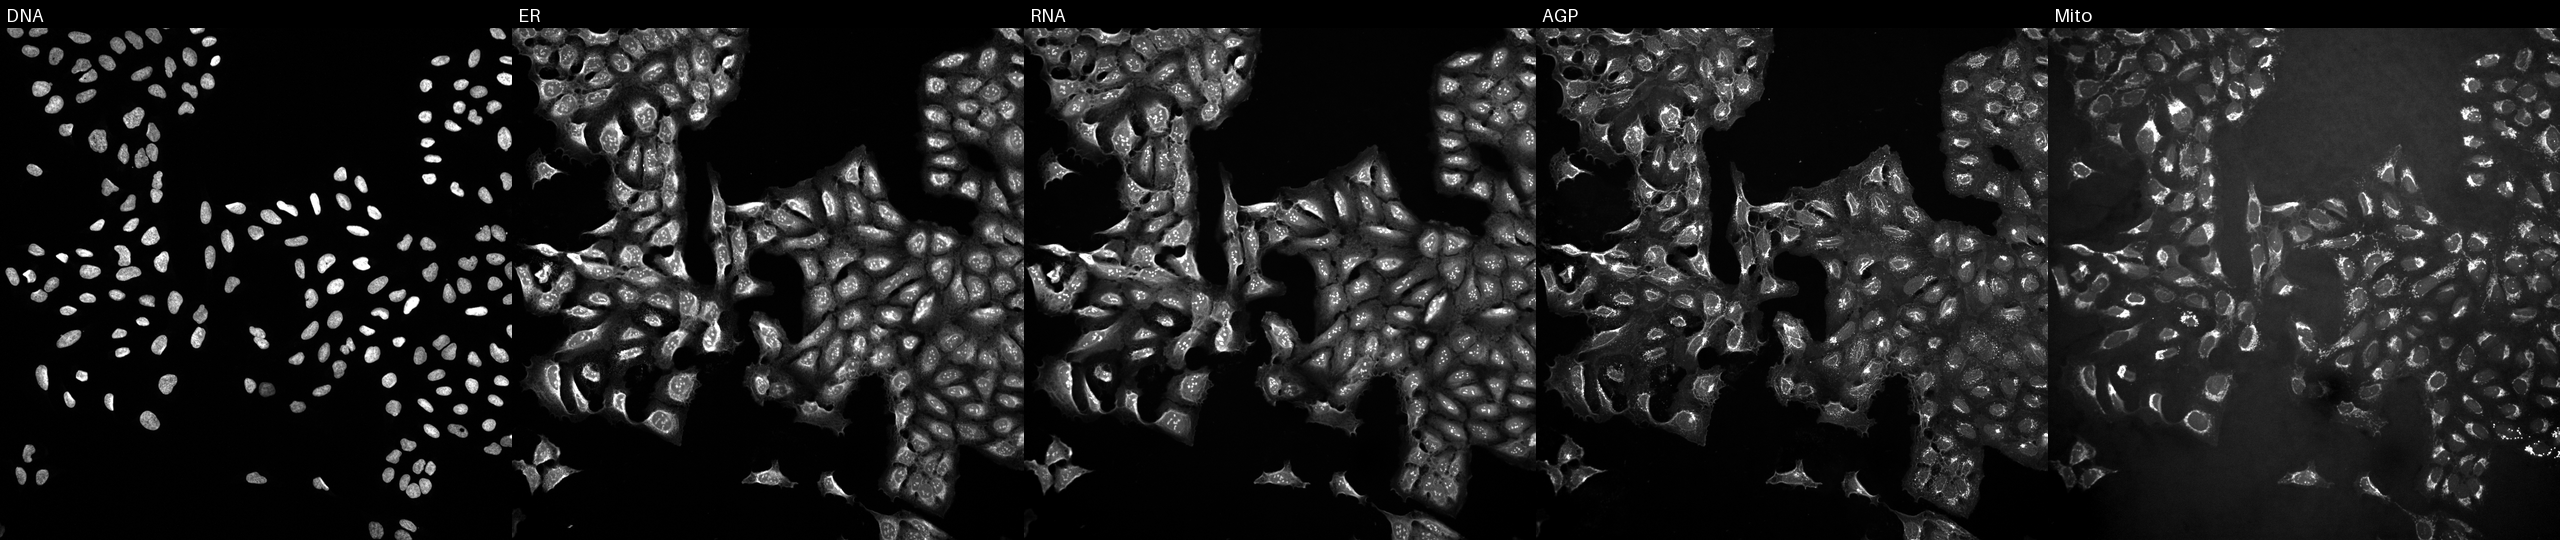
U2OS cells, Cell Painting assay, treated with DMSO vehicle only (negative control) (JUMP id JCP2022_033924). The five panels, left to right, show Hoechst 33342, concanavalin A, SYTO 14, phalloidin and WGA, MitoTracker. Each panel is percentile-stretched 16-bit fluorescence.